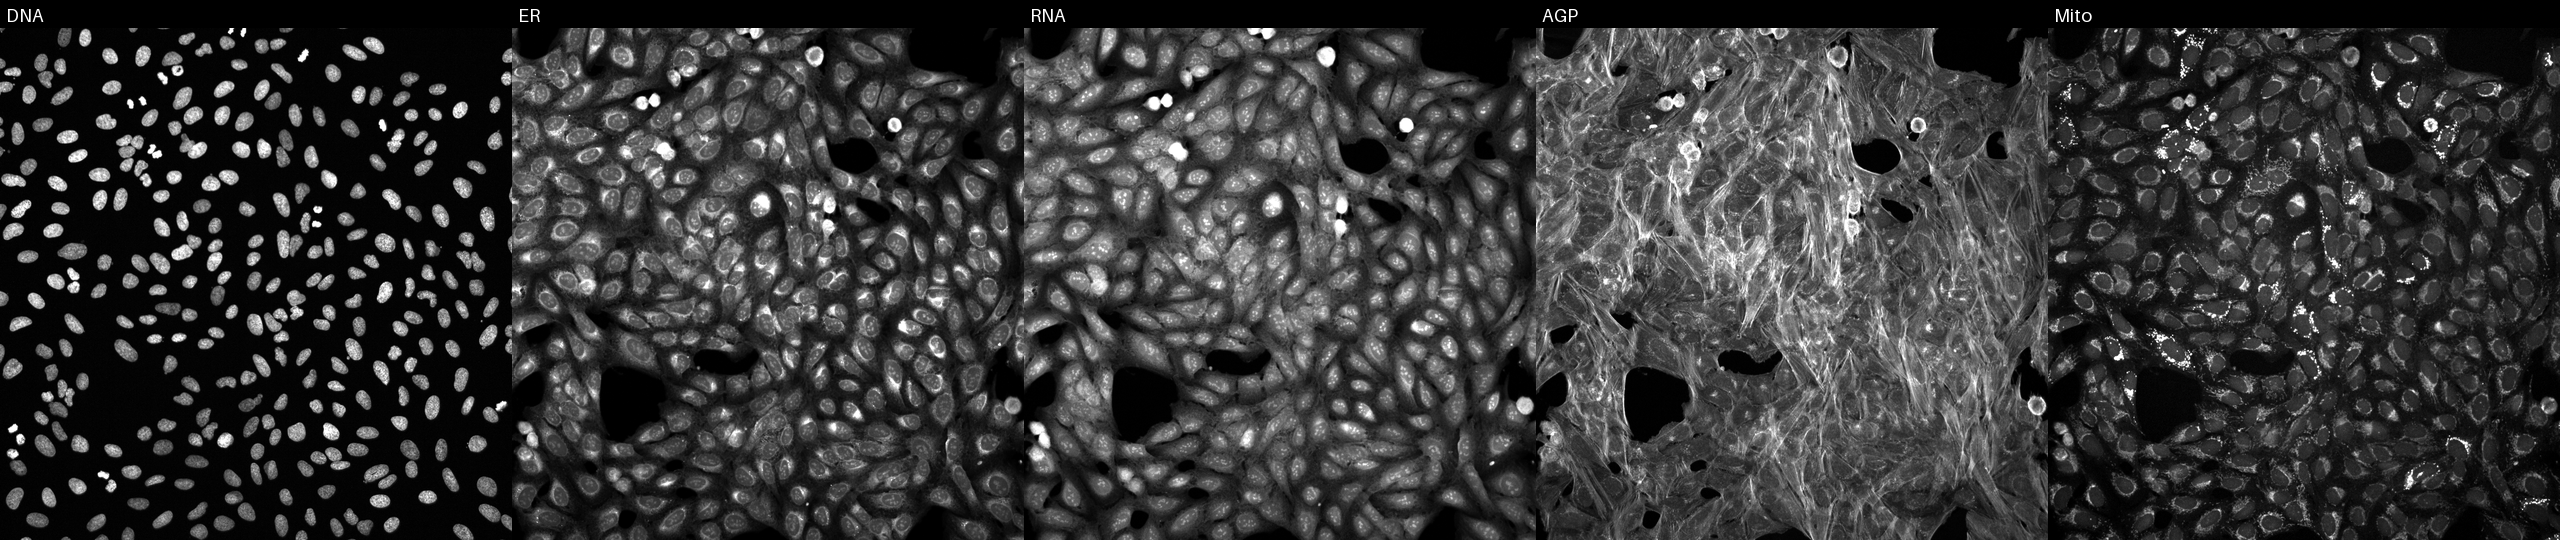
Five-channel Cell Painting image of U2OS cells exposed to a small-molecule compound (InChIKey HULPONUAINYLQQ-UHFFFAOYSA-N) [SMILES: CC=C(C)C(=O)OC1C(C)=CC23C(=O)C(=CC(CO)C(O)C12O)C1C(CC3C)C1(C)C]. Channels (left→right): DNA (nuclei); ER (endoplasmic reticulum); RNA (nucleoli and cytoplasmic RNA); AGP (actin cytoskeleton, Golgi, and plasma membrane); Mito (mitochondria).